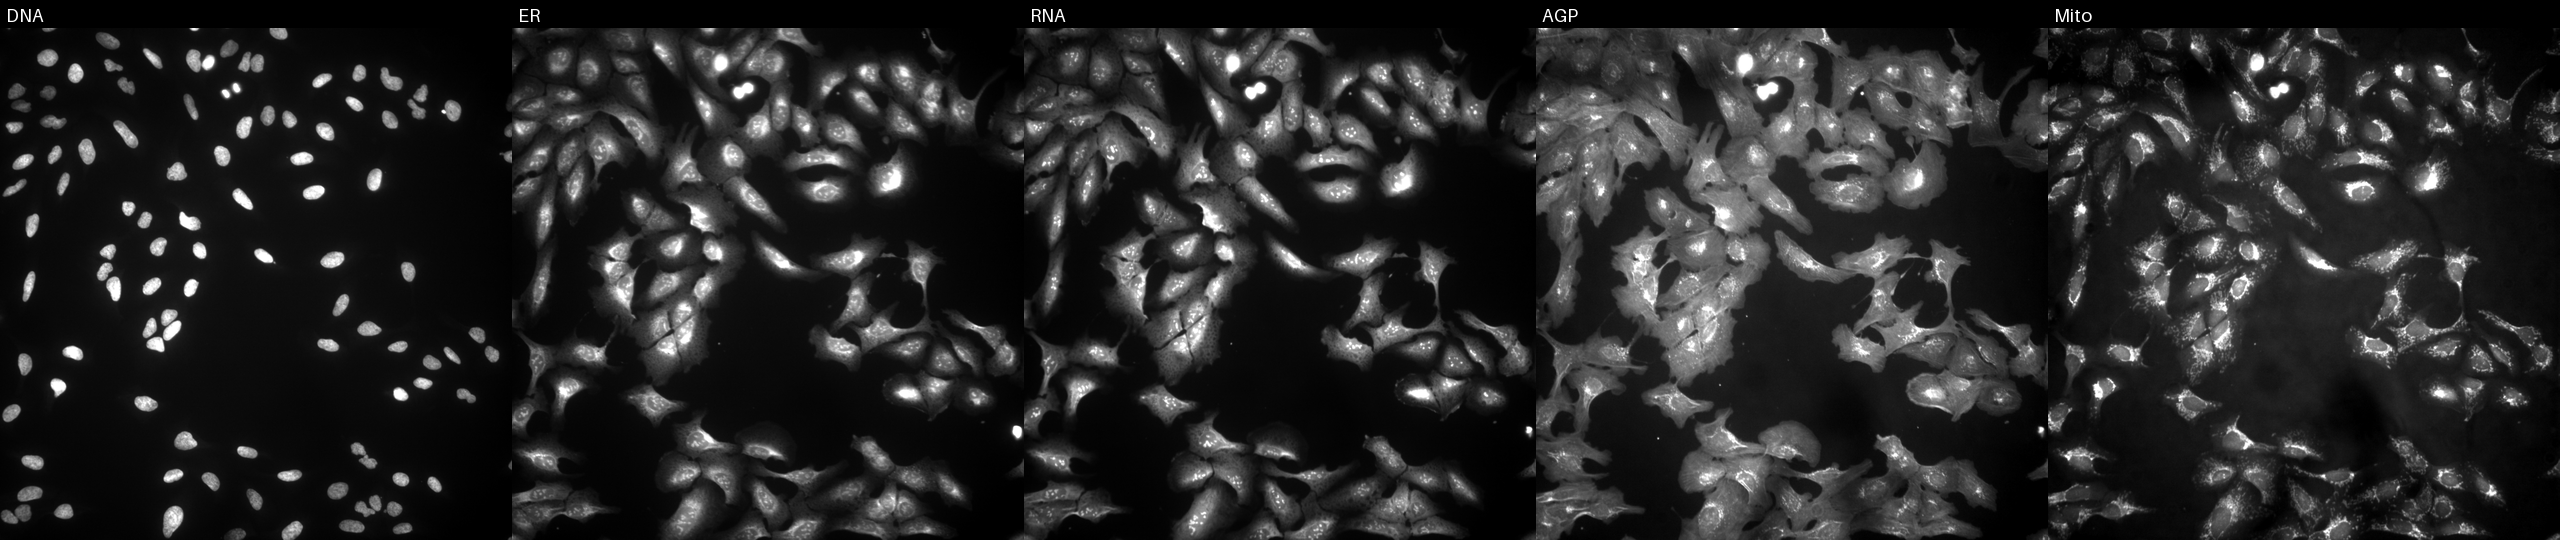
JUMP Cell Painting — ORF plate. U2OS cells overexpressing NCSTN via ORF transduction (JUMP id JCP2022_910940). From left to right: Hoechst 33342, concanavalin A, SYTO 14, phalloidin and WGA, MitoTracker. Source 4, plate BR00123506, well D13.